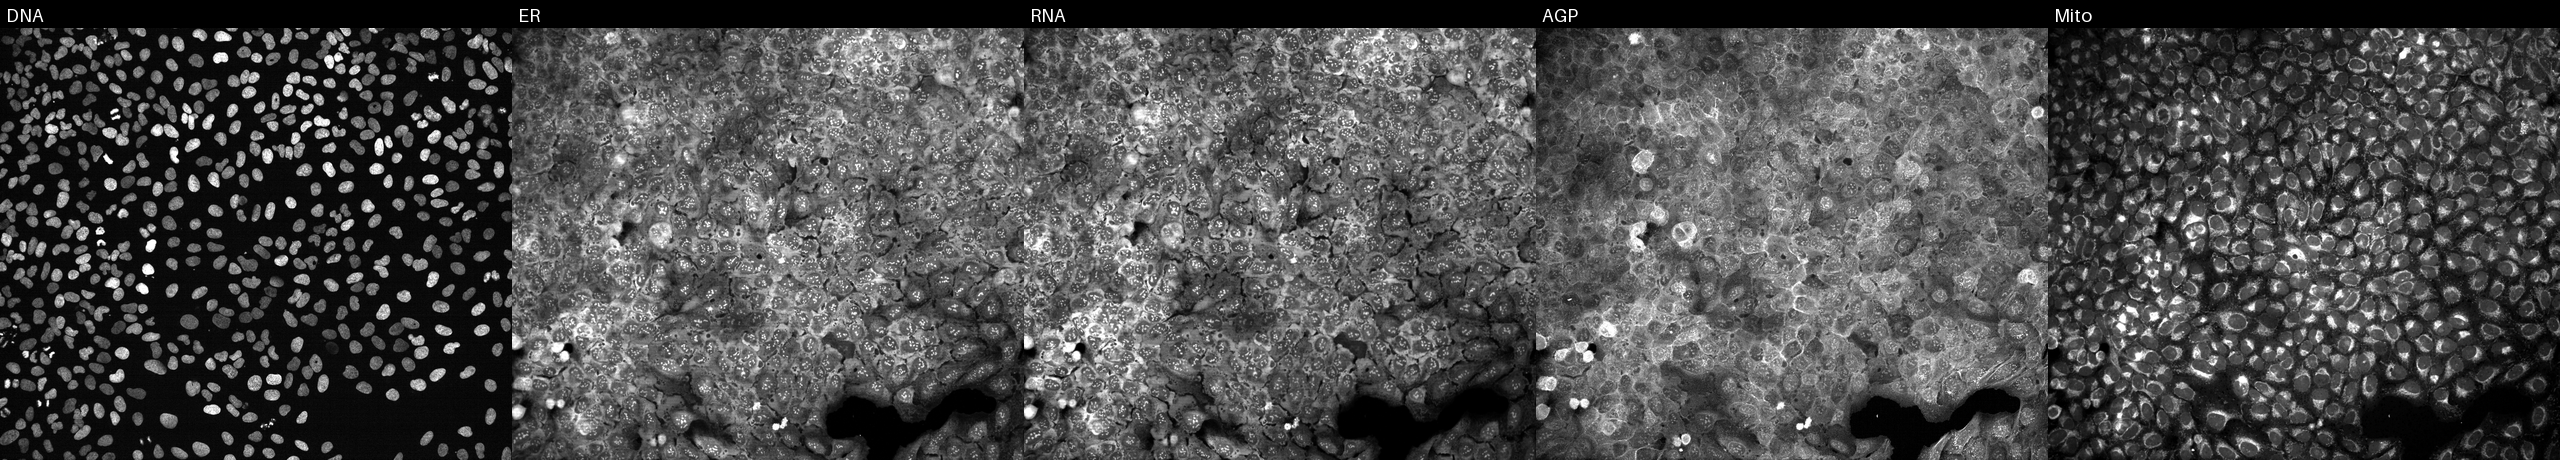
Five-channel Cell Painting image of U2OS cells treated with quinidine (positive-control compound) (JUMP id JCP2022_050797). Channels (left→right): DNA (nuclei); ER (endoplasmic reticulum); RNA (nucleoli and cytoplasmic RNA); AGP (actin cytoskeleton, Golgi, and plasma membrane); Mito (mitochondria).